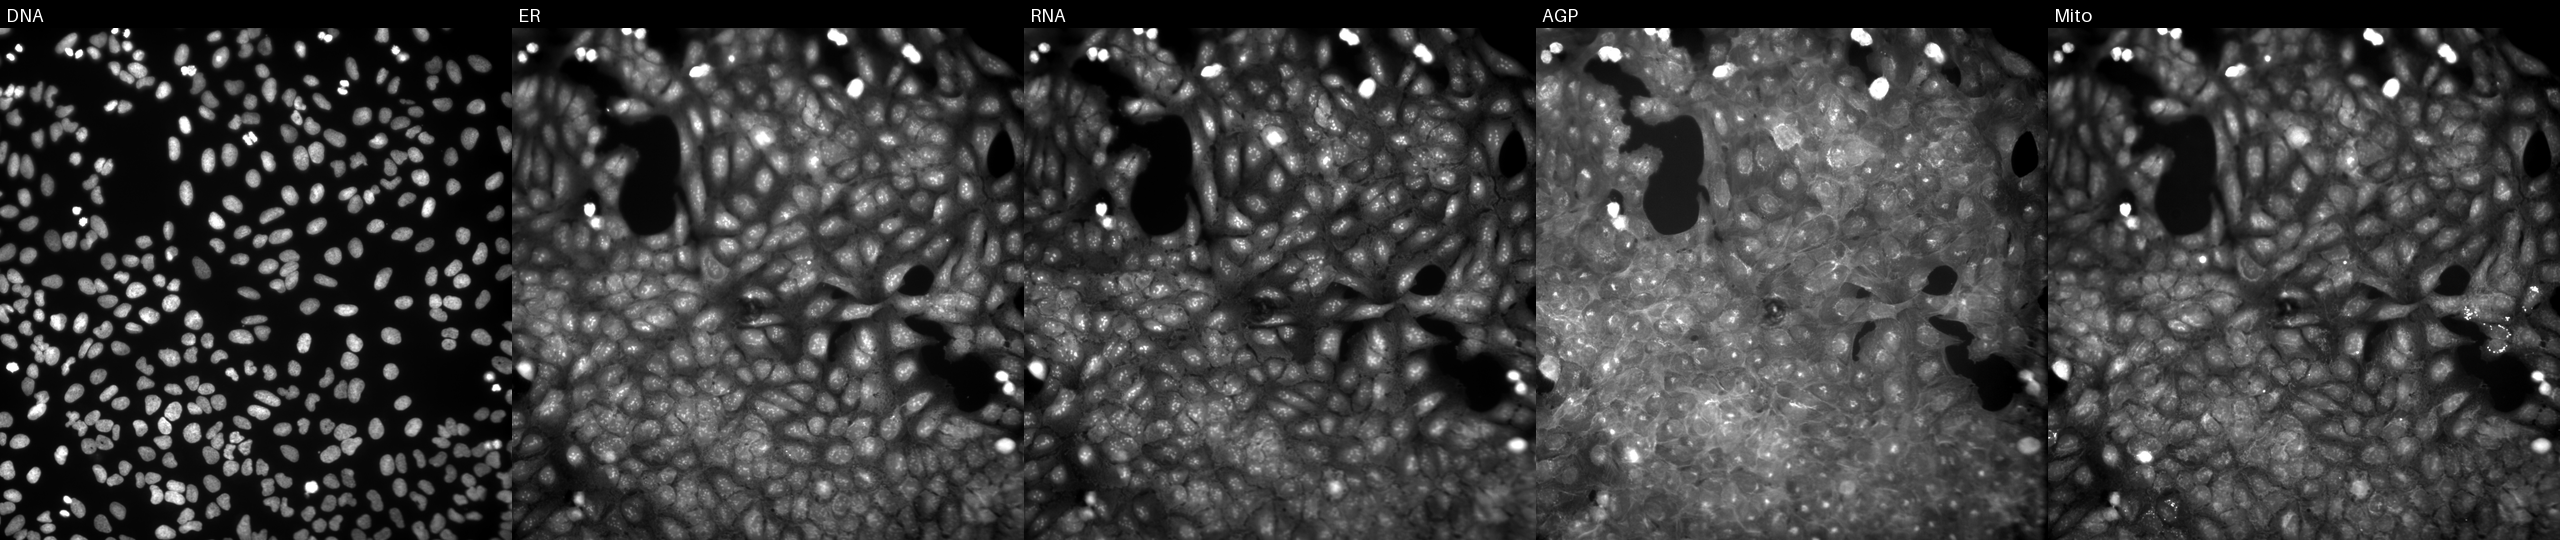
U2OS cells, Cell Painting assay, treated with a small-molecule compound (InChIKey BFZHTVPRXCNENQ-UHFFFAOYSA-N). From left to right: DNA, ER, RNA, AGP, and Mito. Each panel is percentile-stretched 16-bit fluorescence.